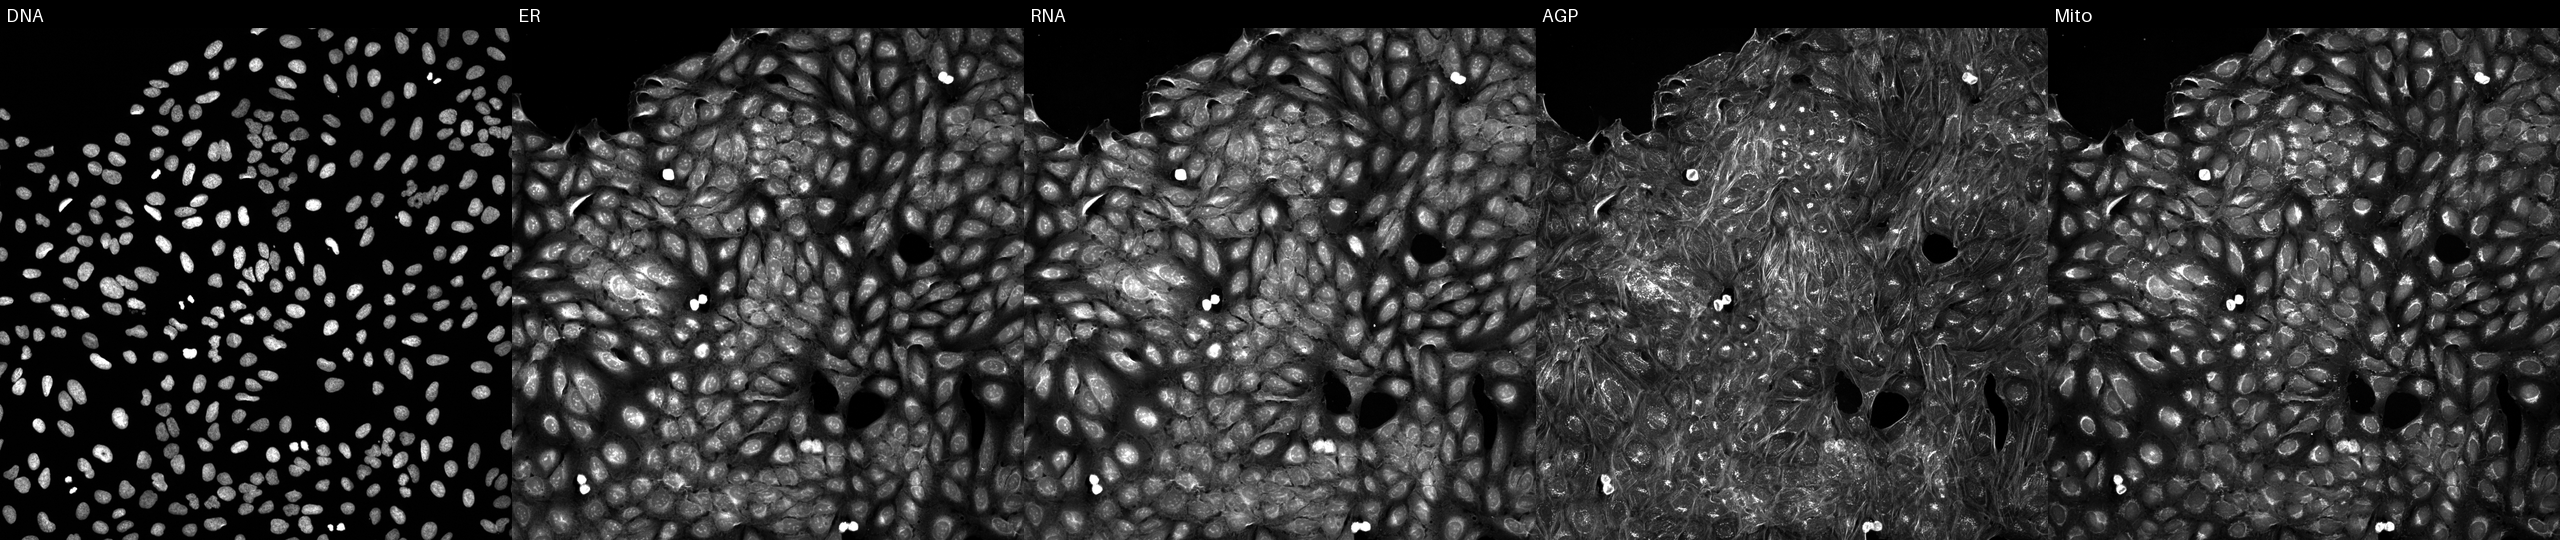
Panels show, left to right, DNA (nuclei); ER (endoplasmic reticulum); RNA (nucleoli and cytoplasmic RNA); AGP (actin cytoskeleton, Golgi, and plasma membrane); Mito (mitochondria). U2OS osteosarcoma cells treated with a small-molecule compound (InChIKey JVTHFKSKUZBBQK-UHFFFAOYSA-N). Cell Painting assay, JUMP-CP dataset.